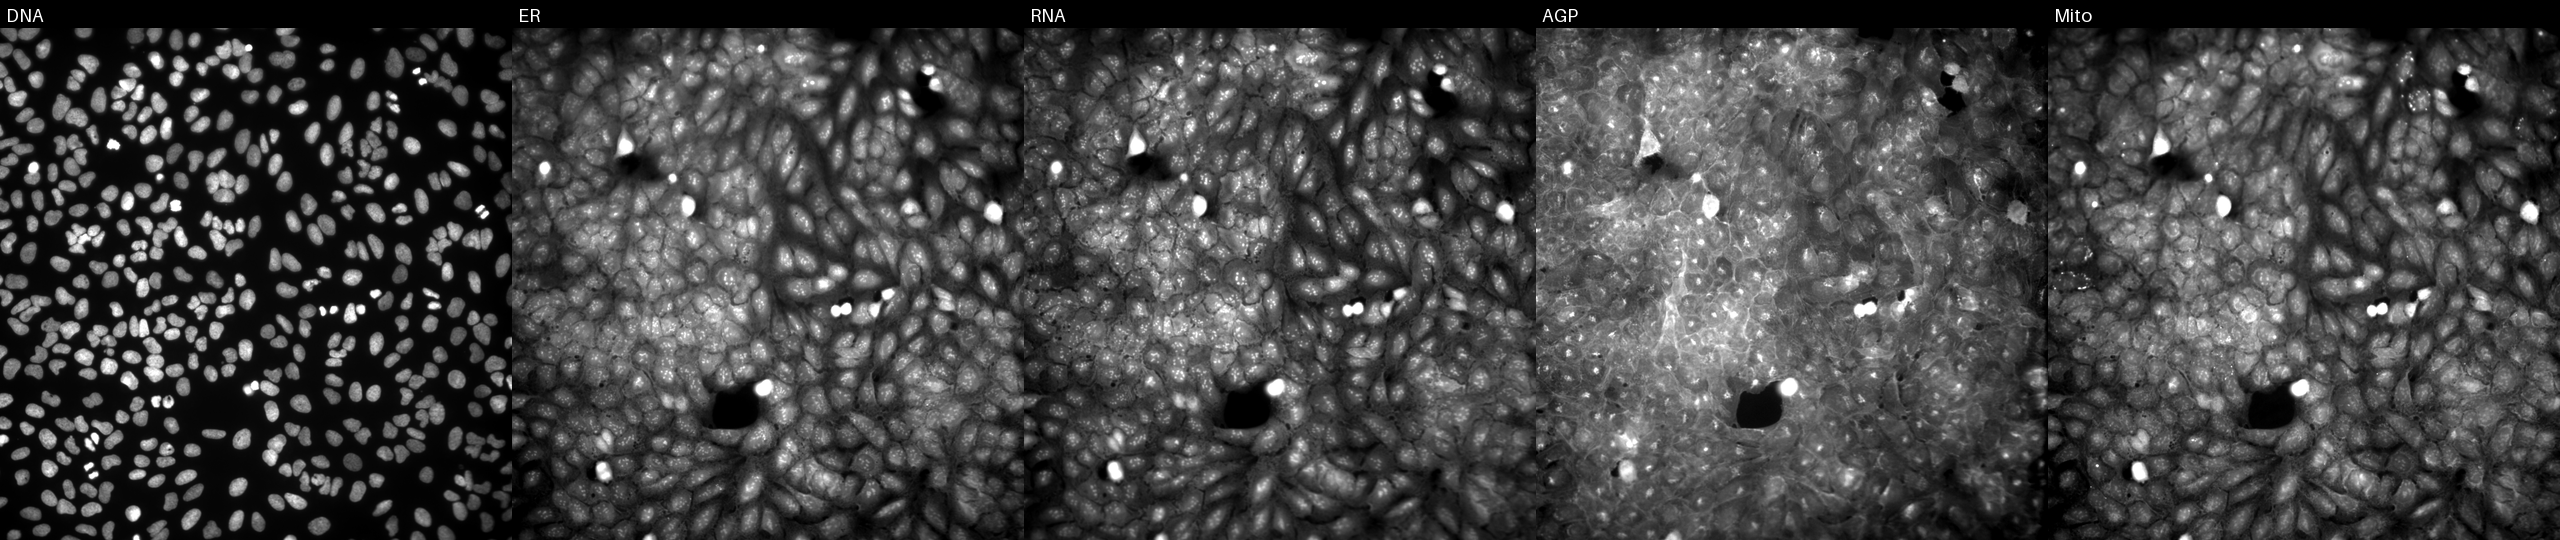
High-content fluorescence microscopy (Cell Painting). Cell line: U2OS. Perturbation: treated with a small-molecule compound. From left to right: DNA (nuclei); ER (endoplasmic reticulum); RNA (nucleoli and cytoplasmic RNA); AGP (actin cytoskeleton, Golgi, and plasma membrane); Mito (mitochondria).